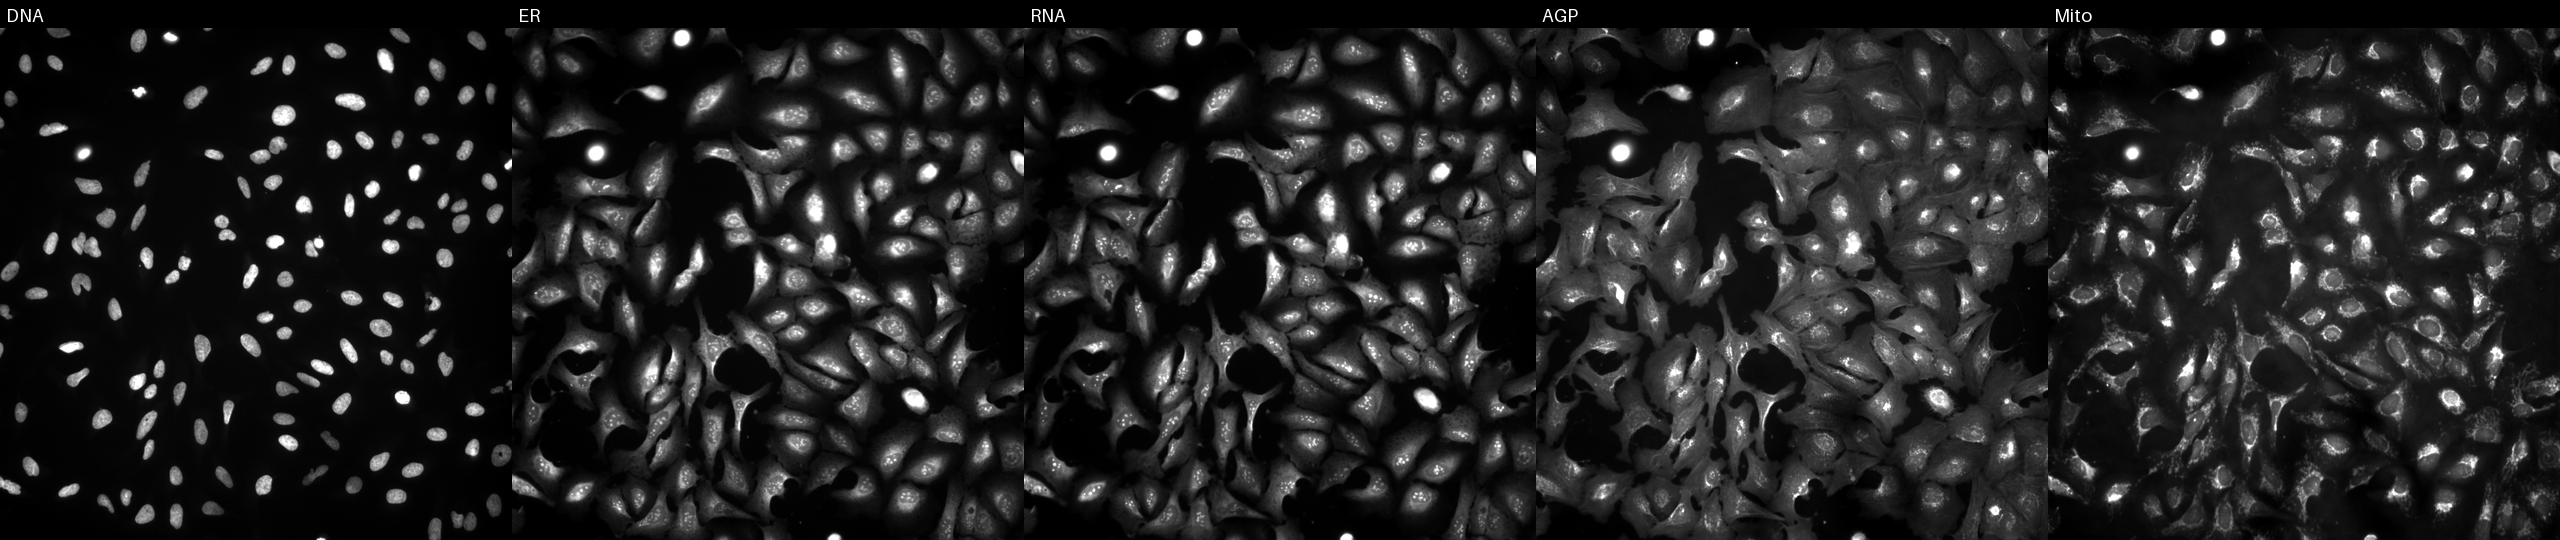
Panels show, left to right, Hoechst 33342, concanavalin A, SYTO 14, phalloidin and WGA, MitoTracker. U2OS osteosarcoma cells overexpressing DDX41 via ORF transduction. Cell Painting assay, JUMP-CP dataset.